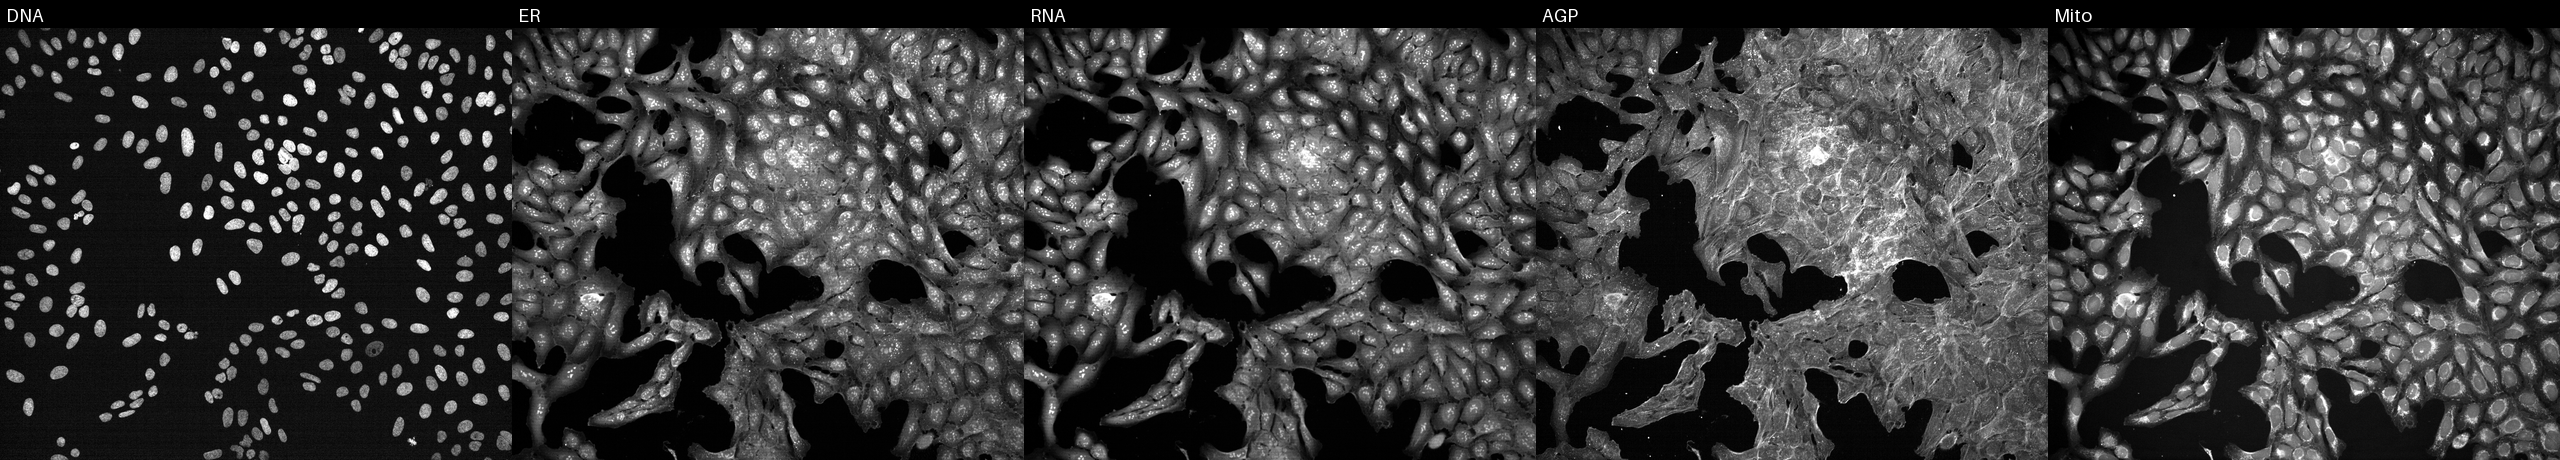
JUMP Cell Painting — TARGET2 plate. U2OS cells treated with a small-molecule compound (InChIKey NHXLMOGPVYXJNR-UHFFFAOYSA-N). Panels show, left to right, DNA (nuclei); ER (endoplasmic reticulum); RNA (nucleoli and cytoplasmic RNA); AGP (actin cytoskeleton, Golgi, and plasma membrane); Mito (mitochondria). Source 7, plate CP2-SC1-25, well O24.